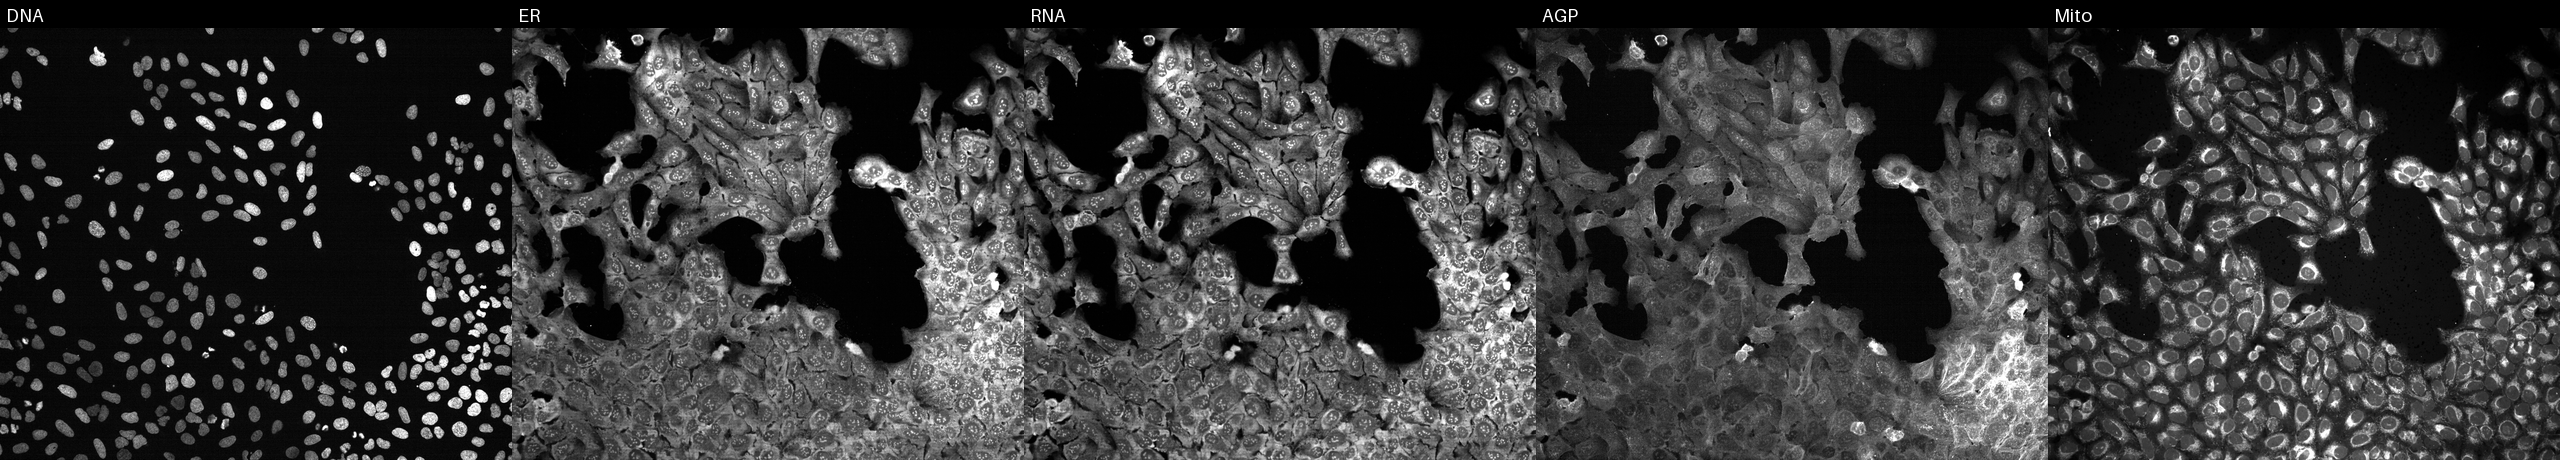
U2OS cells, Cell Painting assay, CRISPR-edited to disrupt PRDX1 (JUMP id JCP2022_805498). Panels show, left to right, DNA, ER, RNA, AGP, and Mito. Each panel is percentile-stretched 16-bit fluorescence.